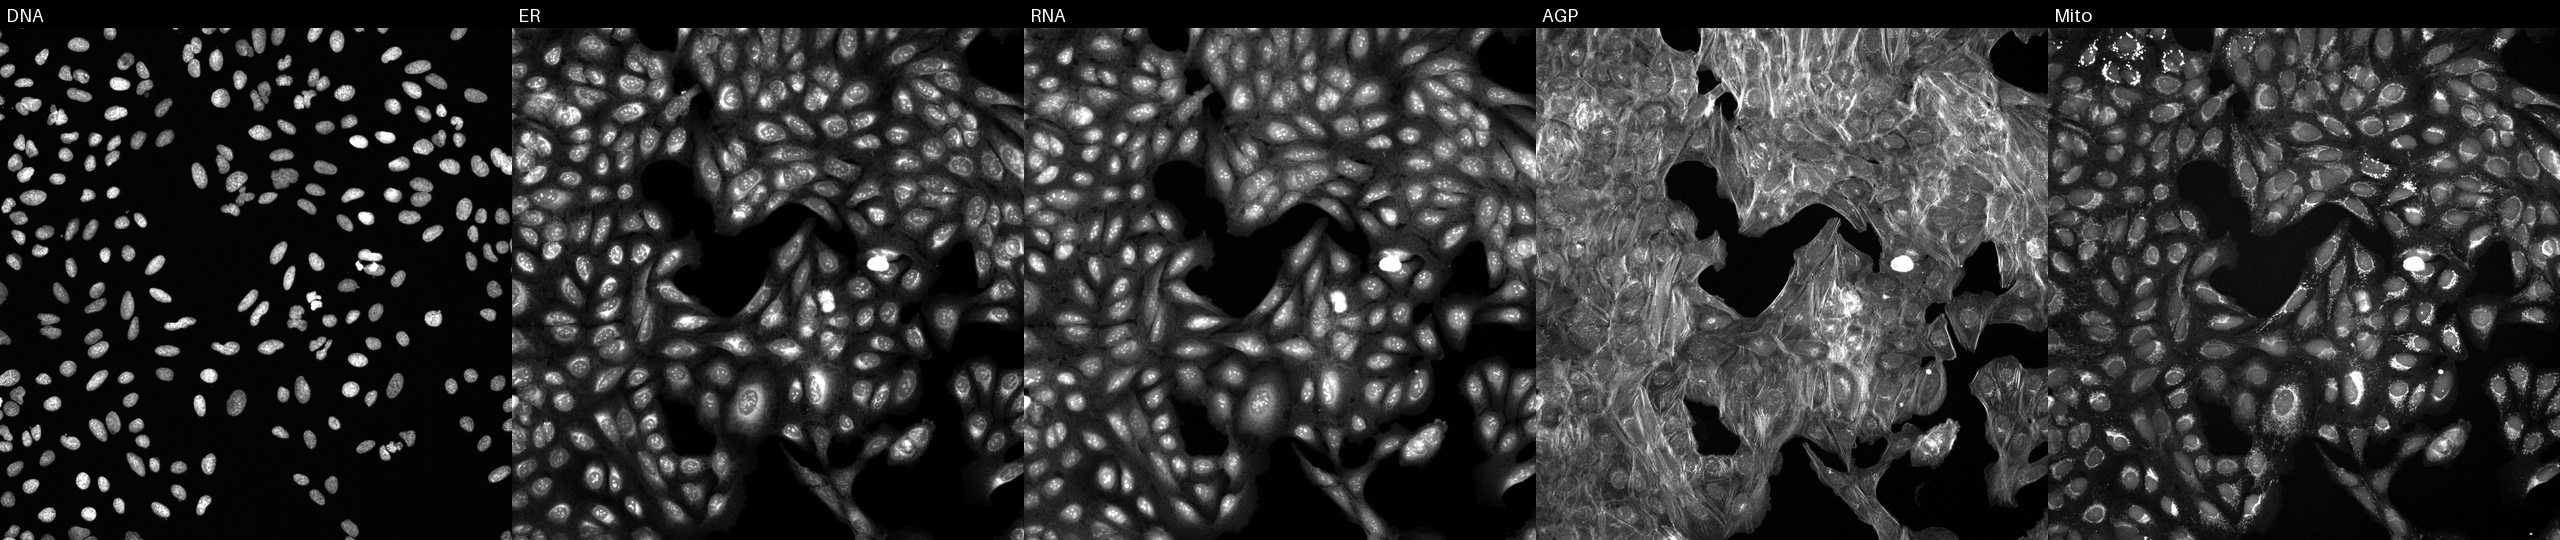
JUMP Cell Painting — TARGET2 plate. U2OS cells treated with a small-molecule compound. Panels show, left to right, Hoechst 33342, concanavalin A, SYTO 14, phalloidin and WGA, MitoTracker.